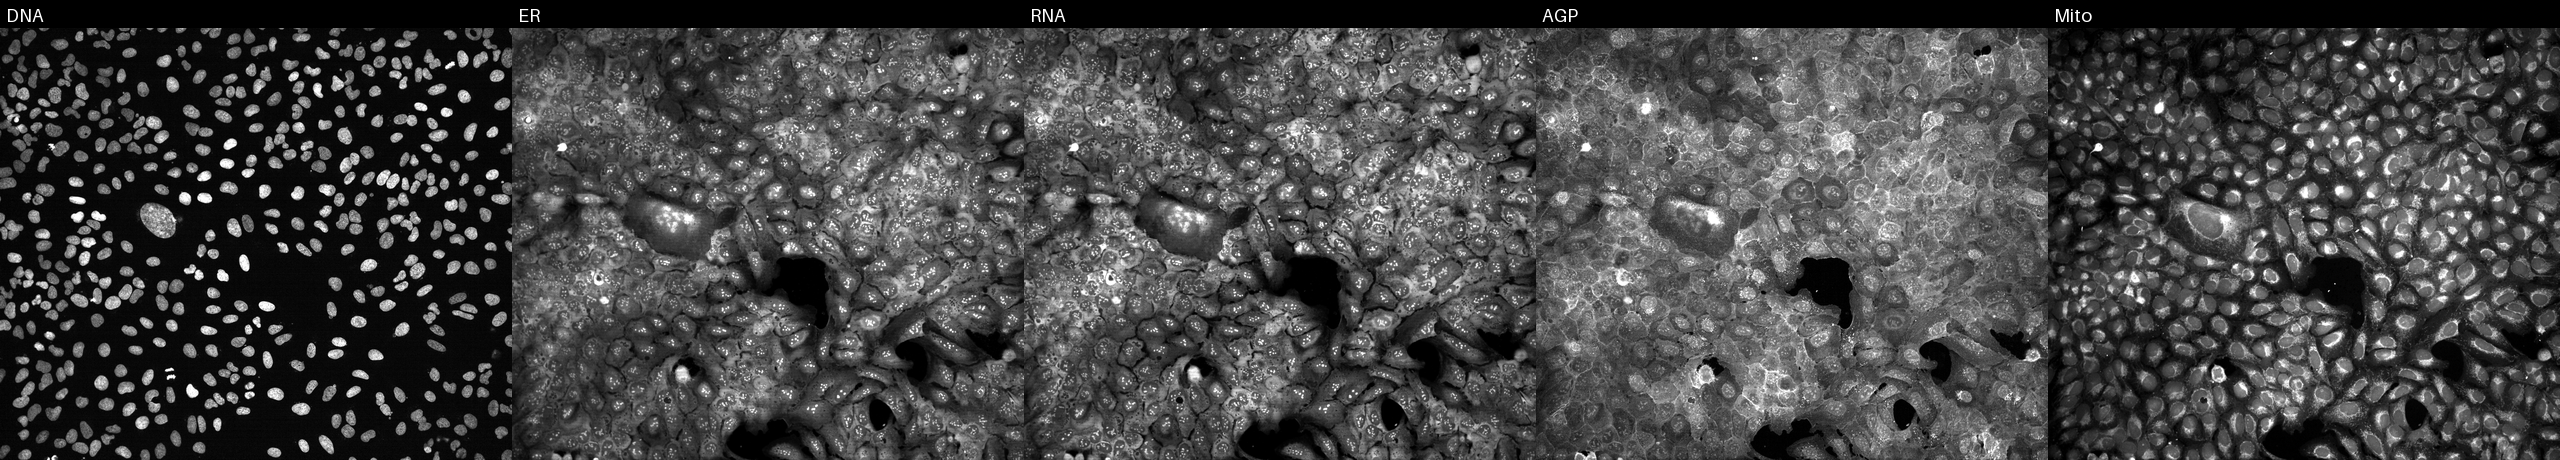
Five-channel Cell Painting image of U2OS cells with TIMP3 knocked out by CRISPR. Panels show, left to right, Hoechst 33342, concanavalin A, SYTO 14, phalloidin and WGA, MitoTracker. Source 13, plate CP-CC9-R5-01, well A19.